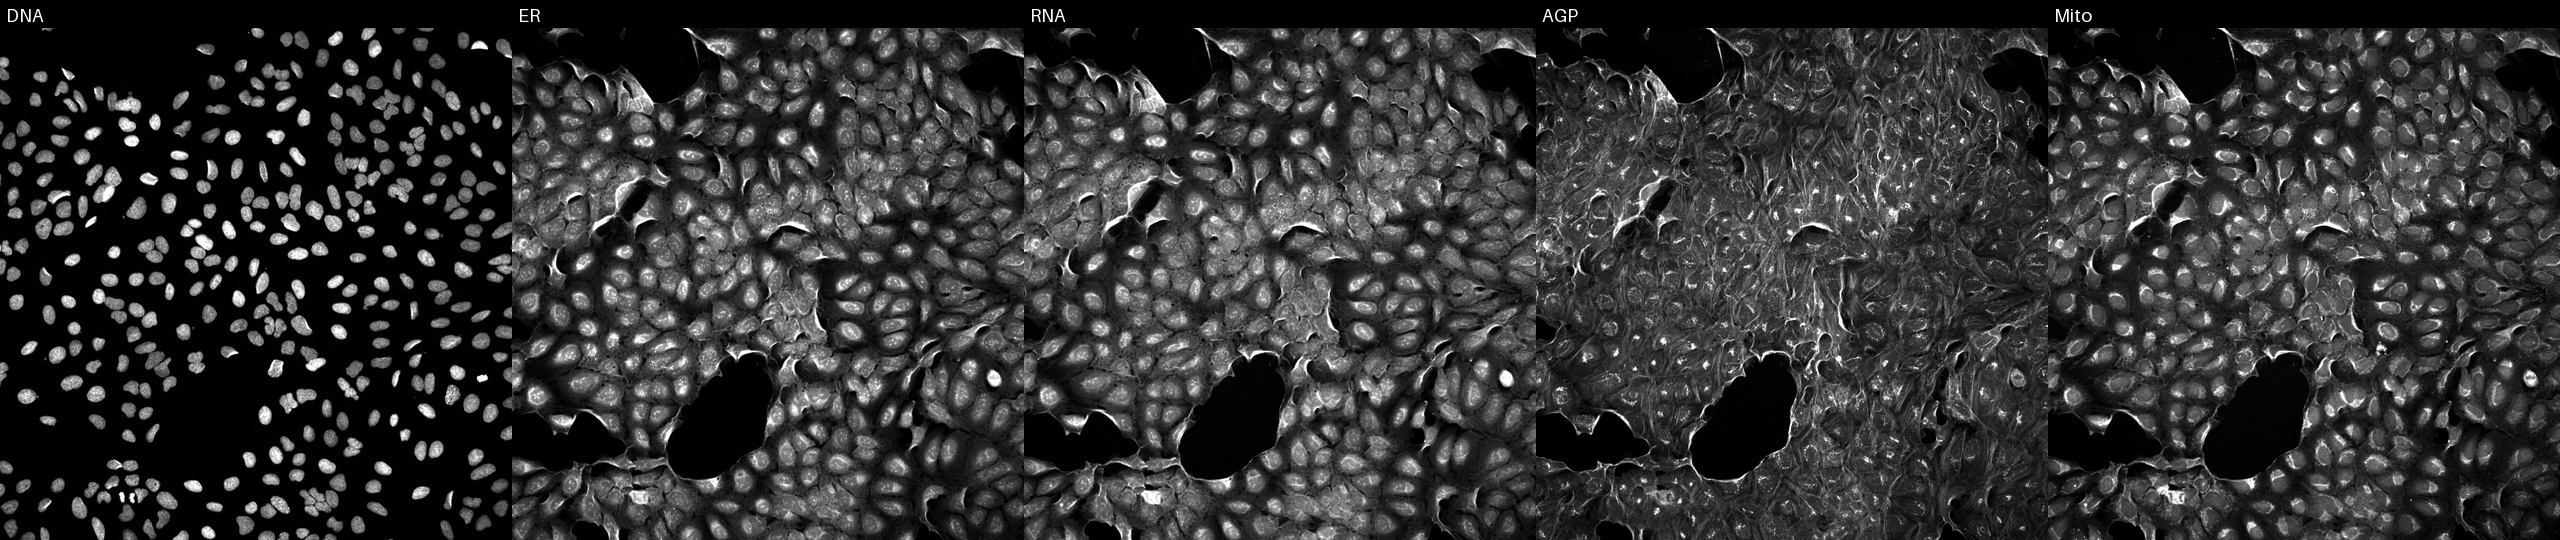
High-content fluorescence microscopy (Cell Painting). Cell line: U2OS. Perturbation: perturbed with a small-molecule compound (InChIKey XJZZDWGSAXNNIS-UHFFFAOYSA-N). Channels (left→right): DNA (nuclei); ER (endoplasmic reticulum); RNA (nucleoli and cytoplasmic RNA); AGP (actin cytoskeleton, Golgi, and plasma membrane); Mito (mitochondria). Source 5, plate APTJUM106, well O08.